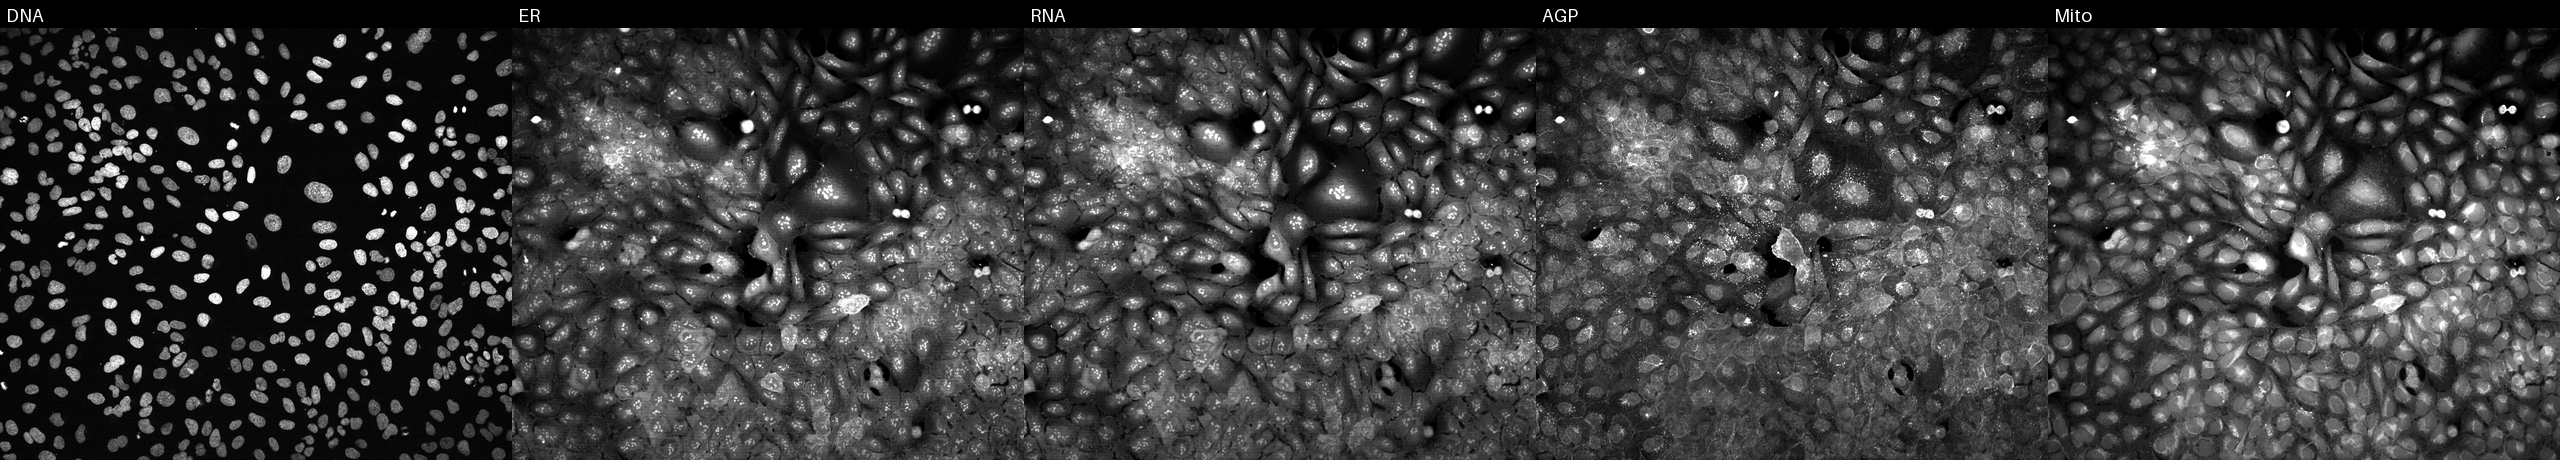
U2OS cells, Cell Painting assay, with PDIA5 knocked out by CRISPR. The five panels, left to right, show DNA (nuclei); ER (endoplasmic reticulum); RNA (nucleoli and cytoplasmic RNA); AGP (actin cytoskeleton, Golgi, and plasma membrane); Mito (mitochondria). Each panel is percentile-stretched 16-bit fluorescence.